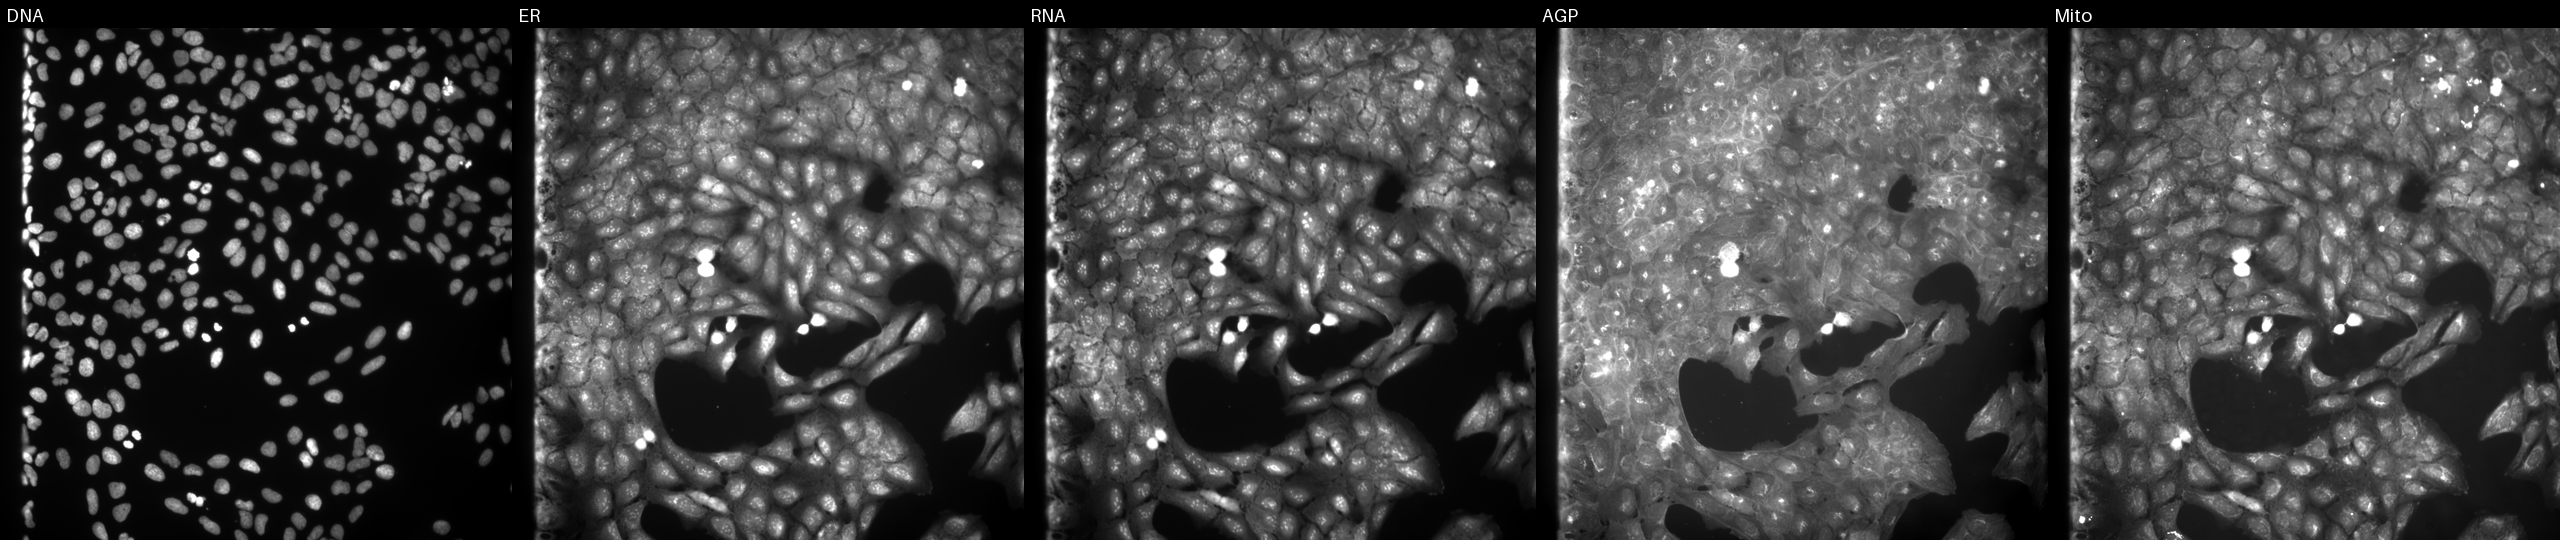
U2OS cells, Cell Painting assay, exposed to a small-molecule compound (InChIKey DKFCSXLEMHPIFG-UHFFFAOYSA-N). Channels (left→right): DNA, ER, RNA, AGP, and Mito. Each panel is percentile-stretched 16-bit fluorescence.